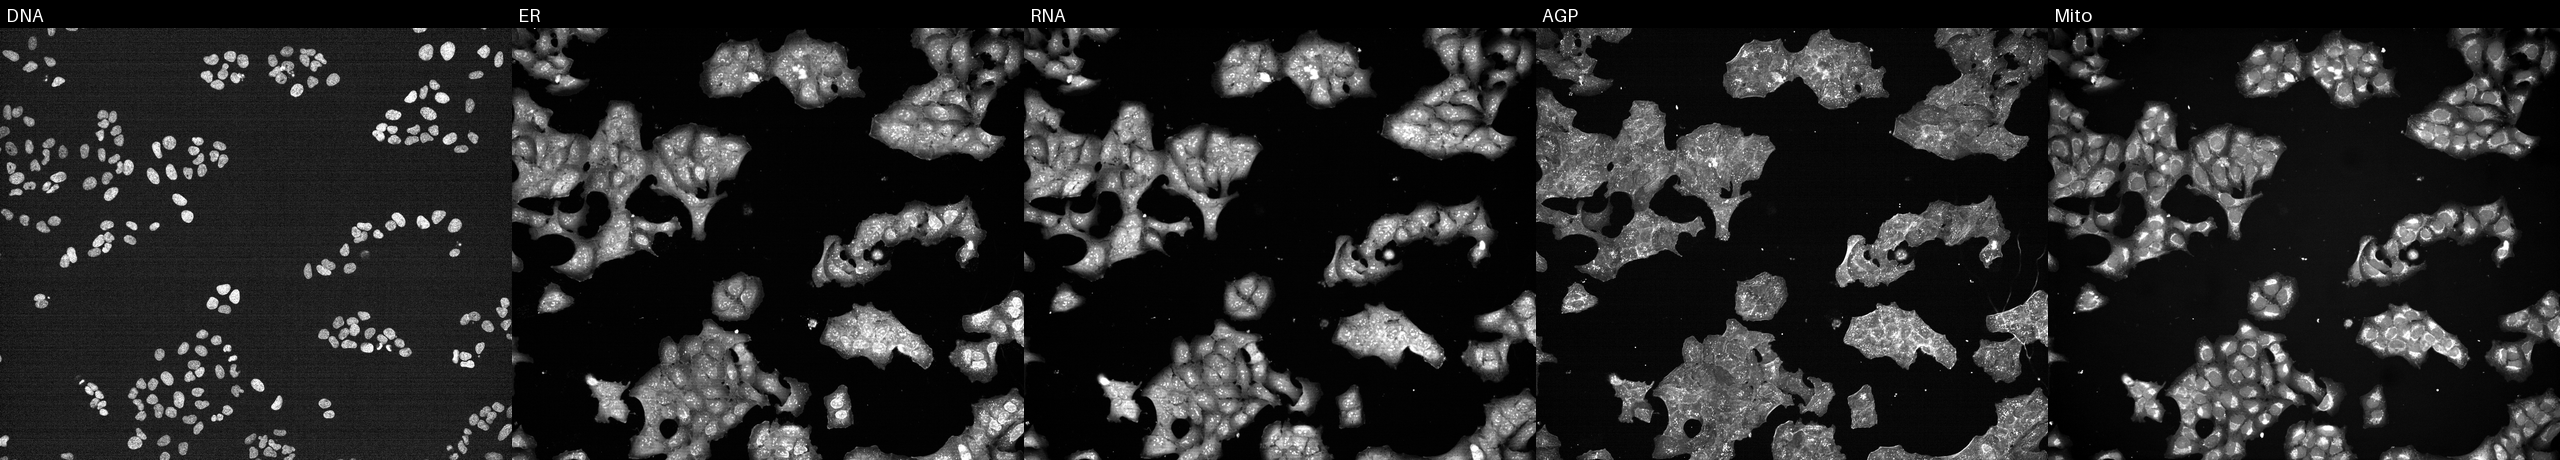
U2OS cells, Cell Painting assay, exposed to the positive-control compound NVS-PAK1-1 (JUMP id JCP2022_064022). Channels (left→right): DNA, ER, RNA, AGP, and Mito. Each panel is percentile-stretched 16-bit fluorescence. Source 7, plate CP1-SC1-25, well J13.